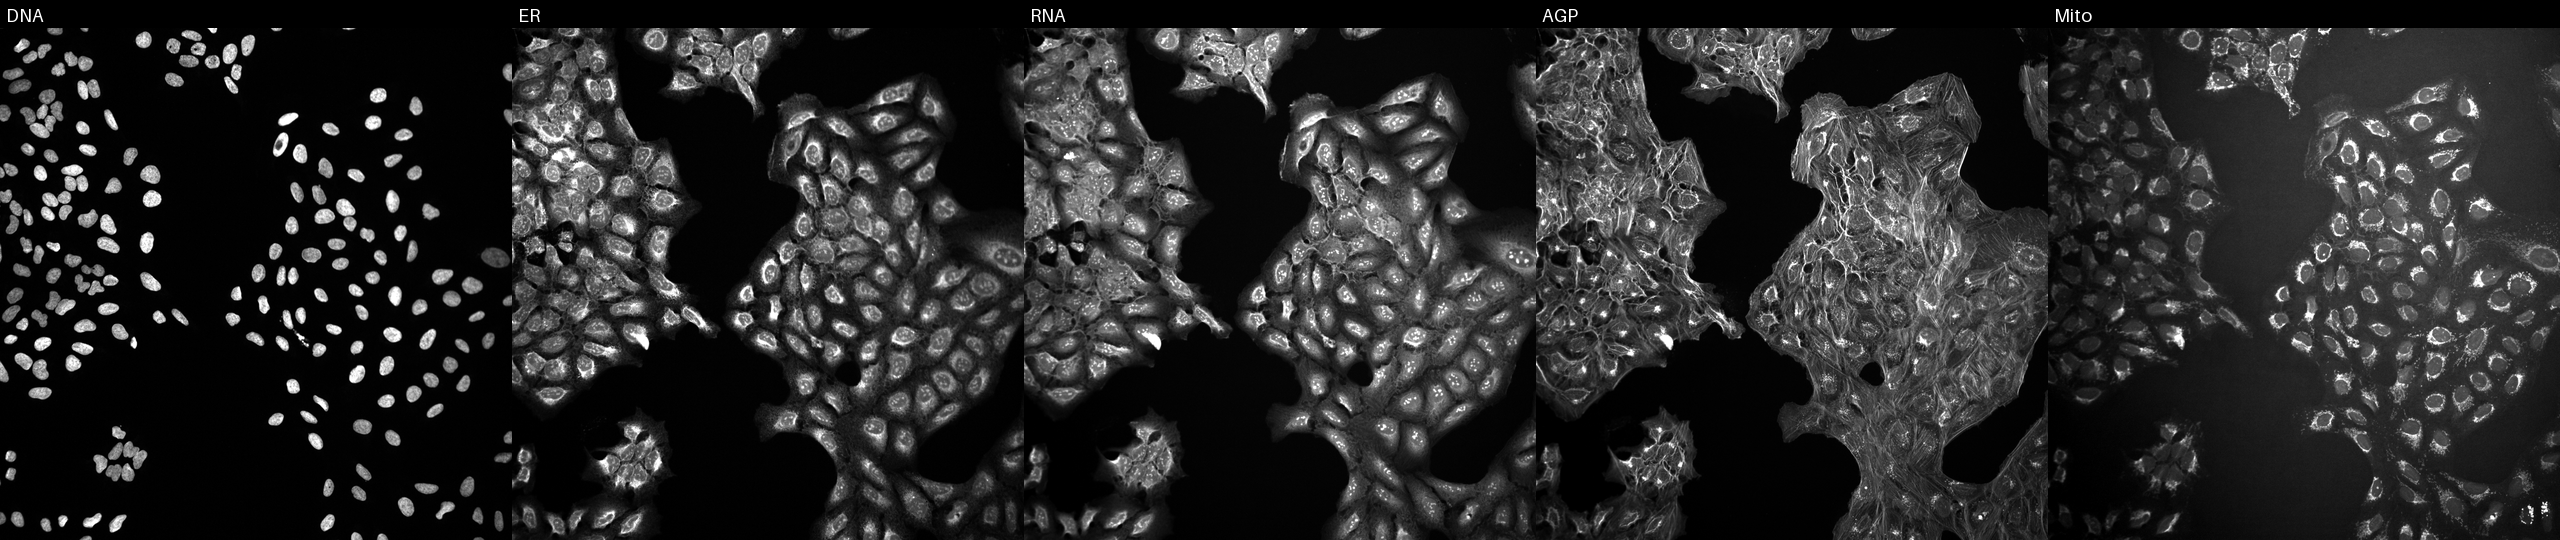
JUMP Cell Painting — COMPOUND plate. U2OS cells in an empty control well (no perturbation). Channels (left→right): DNA, ER, RNA, AGP, and Mito. Source 10, plate Dest210531-152324, well J18.